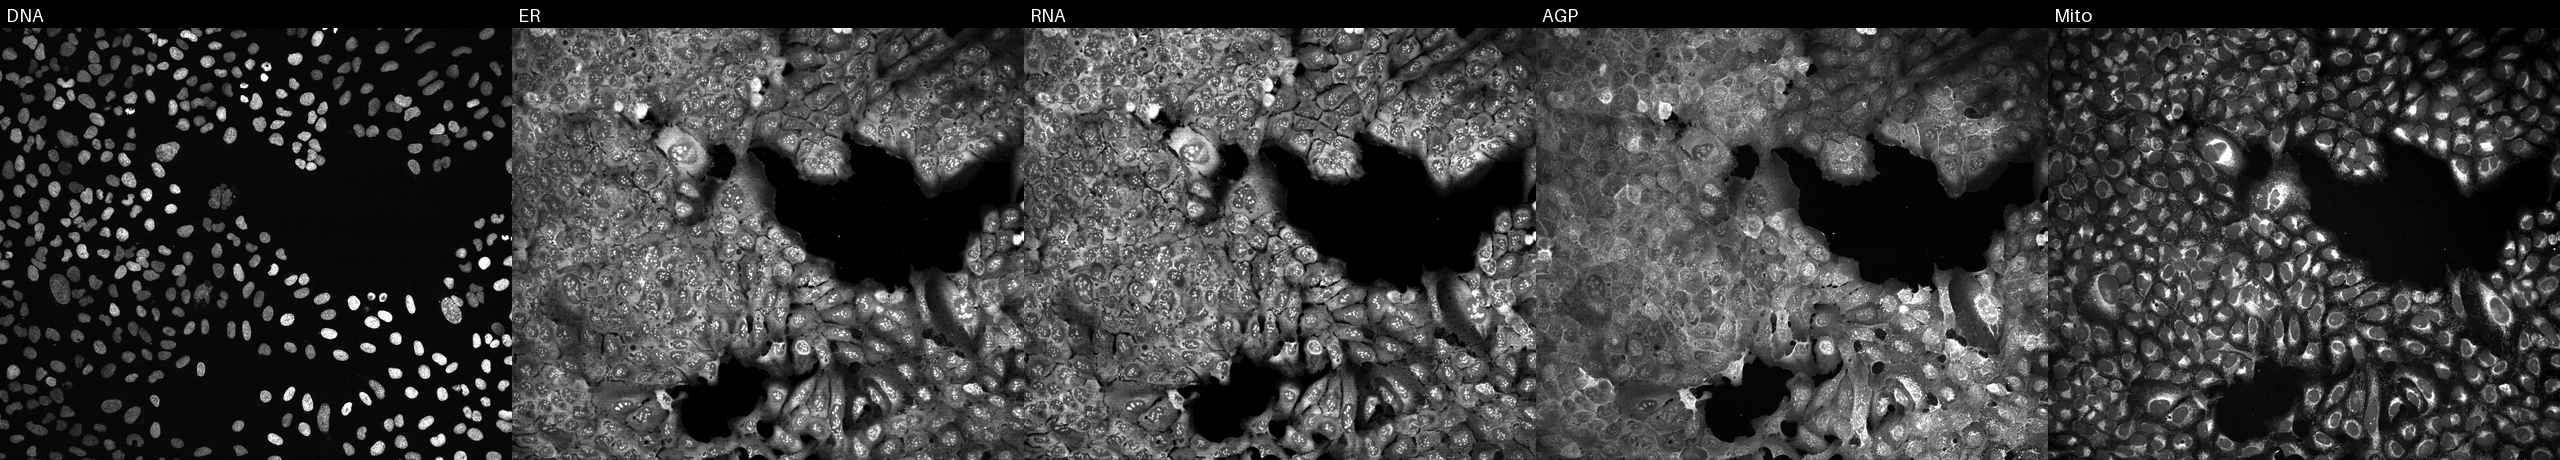
This image strip shows the five Cell Painting channels for a single field of U2OS cells following CRISPR knockout of B3GAT1 (JUMP id JCP2022_800778). Channels (left→right): DNA (nuclei); ER (endoplasmic reticulum); RNA (nucleoli and cytoplasmic RNA); AGP (actin cytoskeleton, Golgi, and plasma membrane); Mito (mitochondria). Source 13, plate CP-CC9-R4-04, well G04.